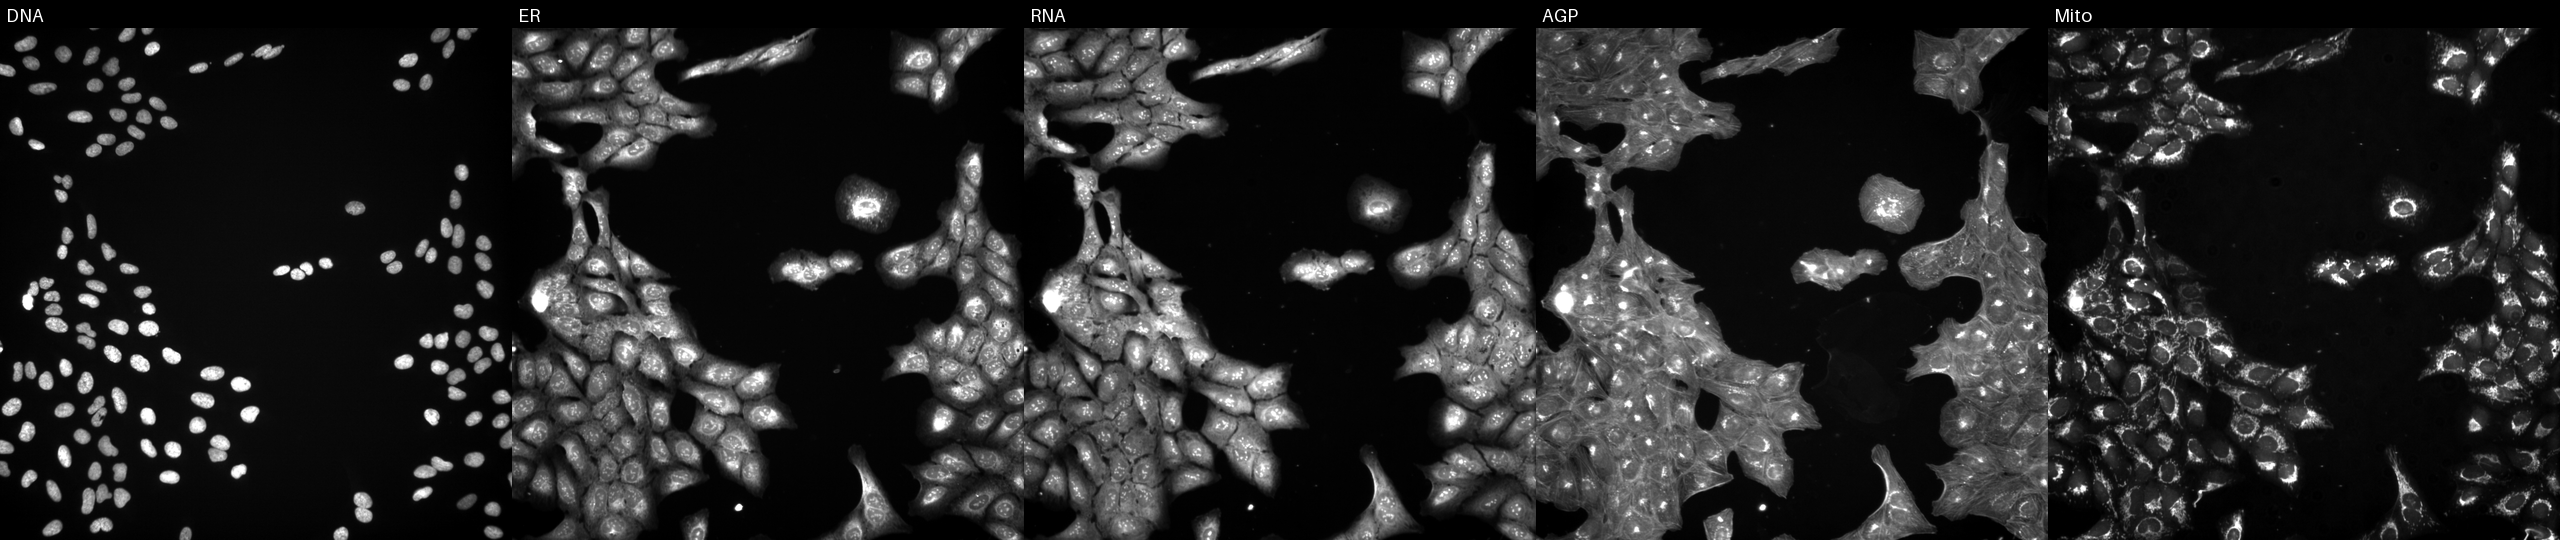
U2OS cells, Cell Painting assay, exposed to a small-molecule compound (InChIKey XSDITXCWBVNDQG-UHFFFAOYSA-N) [SMILES: CC(=O)Nc1ccc(S(=O)(=O)N=c2[nH]c3ccccc3nc2Cl)cc1]. From left to right: DNA, ER, RNA, AGP, and Mito. Each panel is percentile-stretched 16-bit fluorescence.